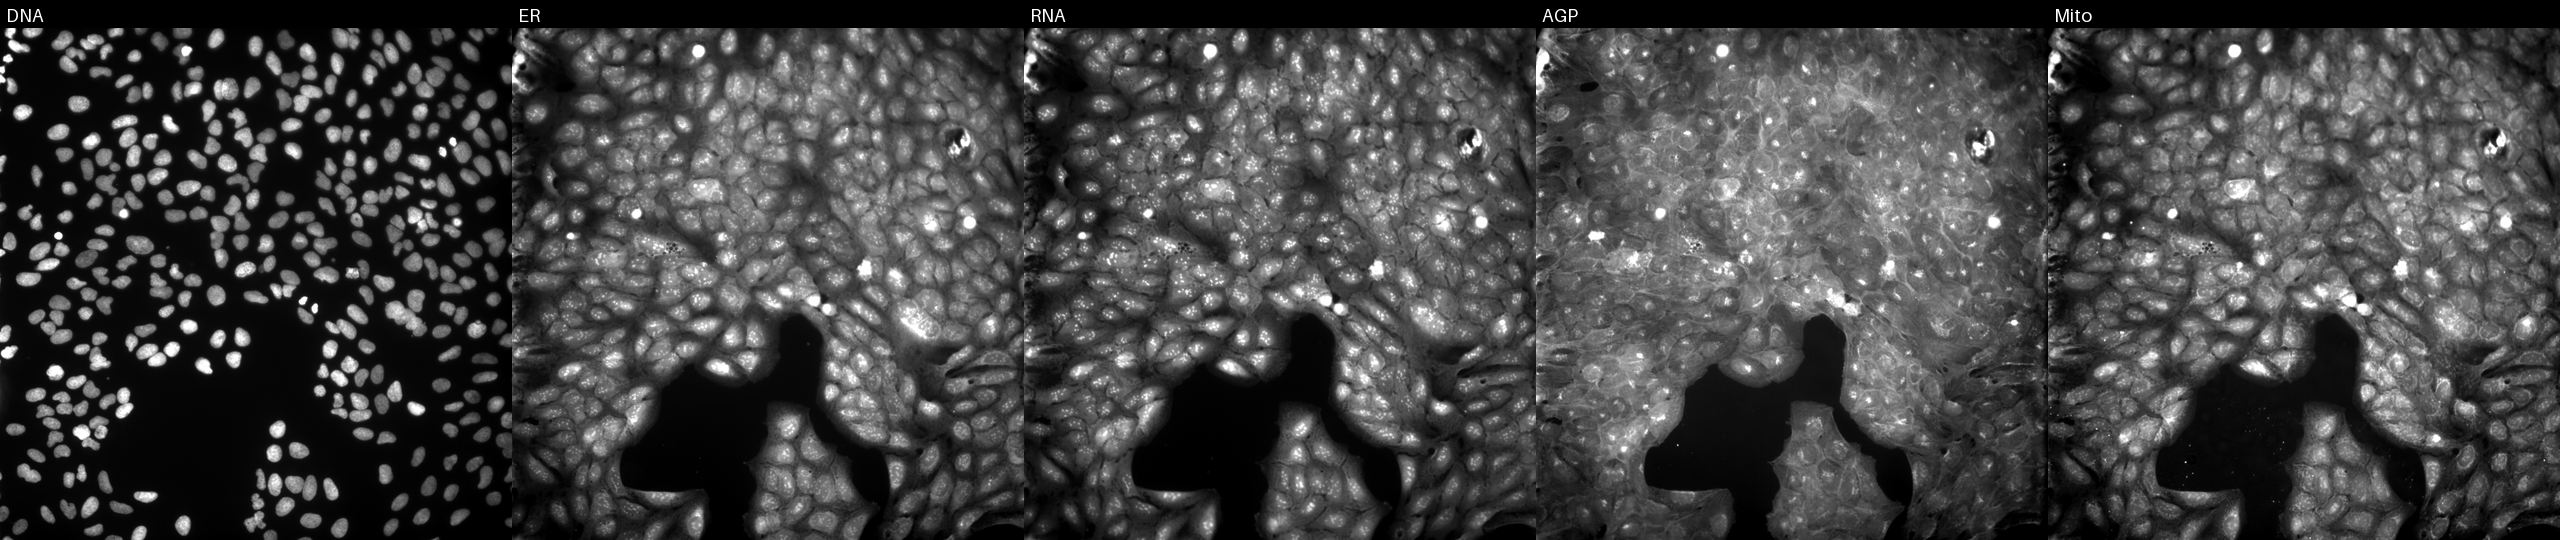
From left to right: Hoechst 33342, concanavalin A, SYTO 14, phalloidin and WGA, MitoTracker. U2OS osteosarcoma cells perturbed with a small-molecule compound [SMILES: CCCC(=O)N=c1c2c([nH]c3c1CCC3)CCCC2] (JUMP id JCP2022_104844). Cell Painting assay, JUMP-CP dataset.